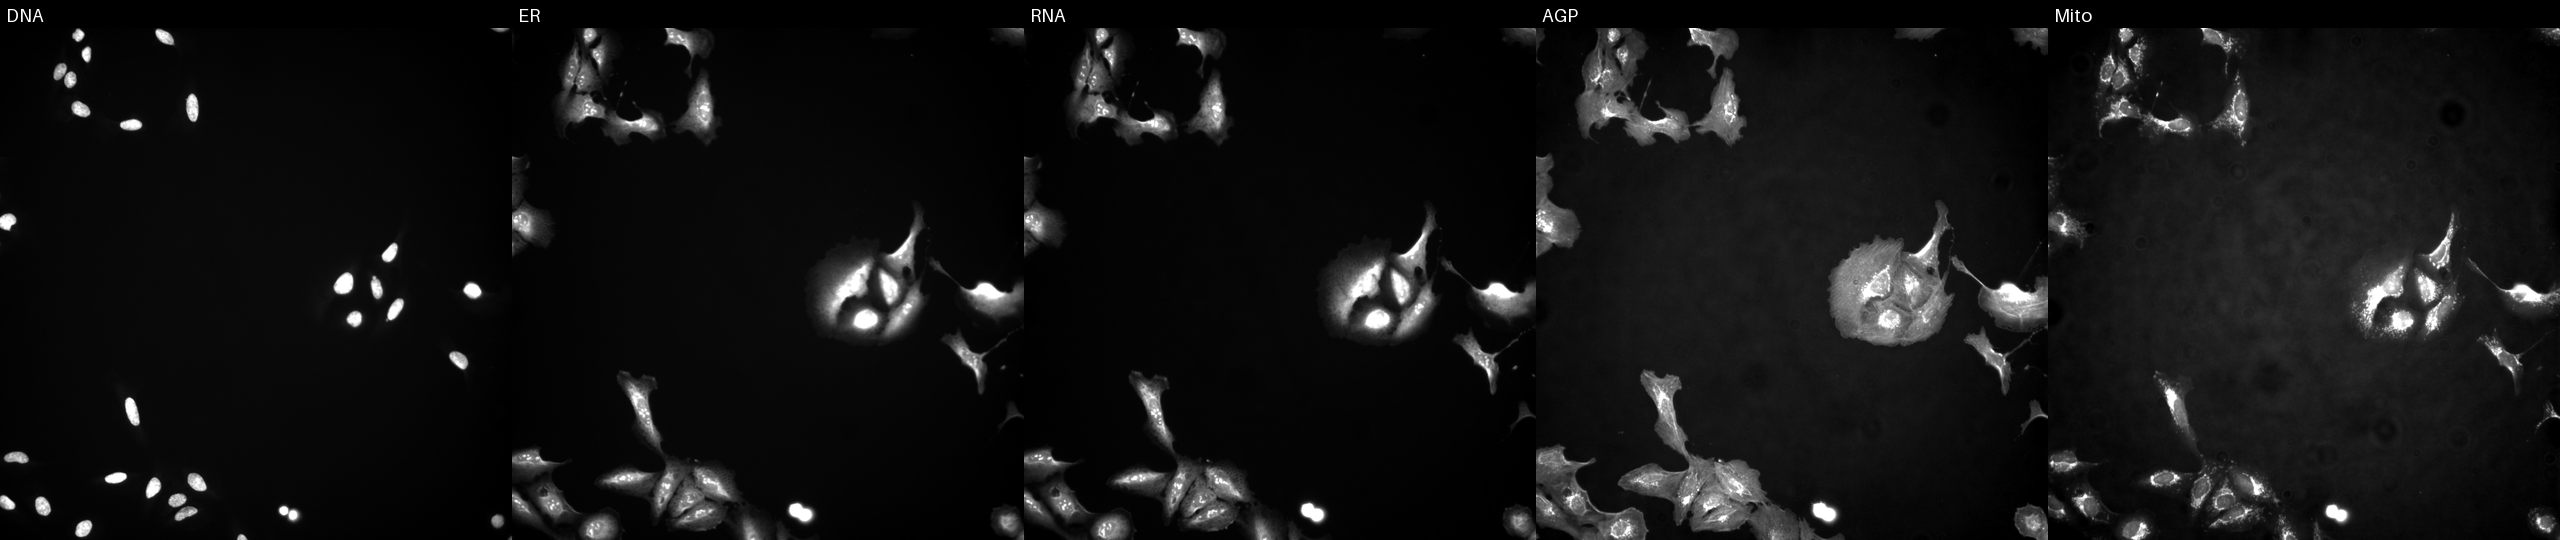
U2OS cells, Cell Painting assay, transduced with an ORF construct for CAMTA2 (JUMP id JCP2022_910888). From left to right: DNA, ER, RNA, AGP, and Mito. Each panel is percentile-stretched 16-bit fluorescence. Source 4, plate BR00117035, well N18.